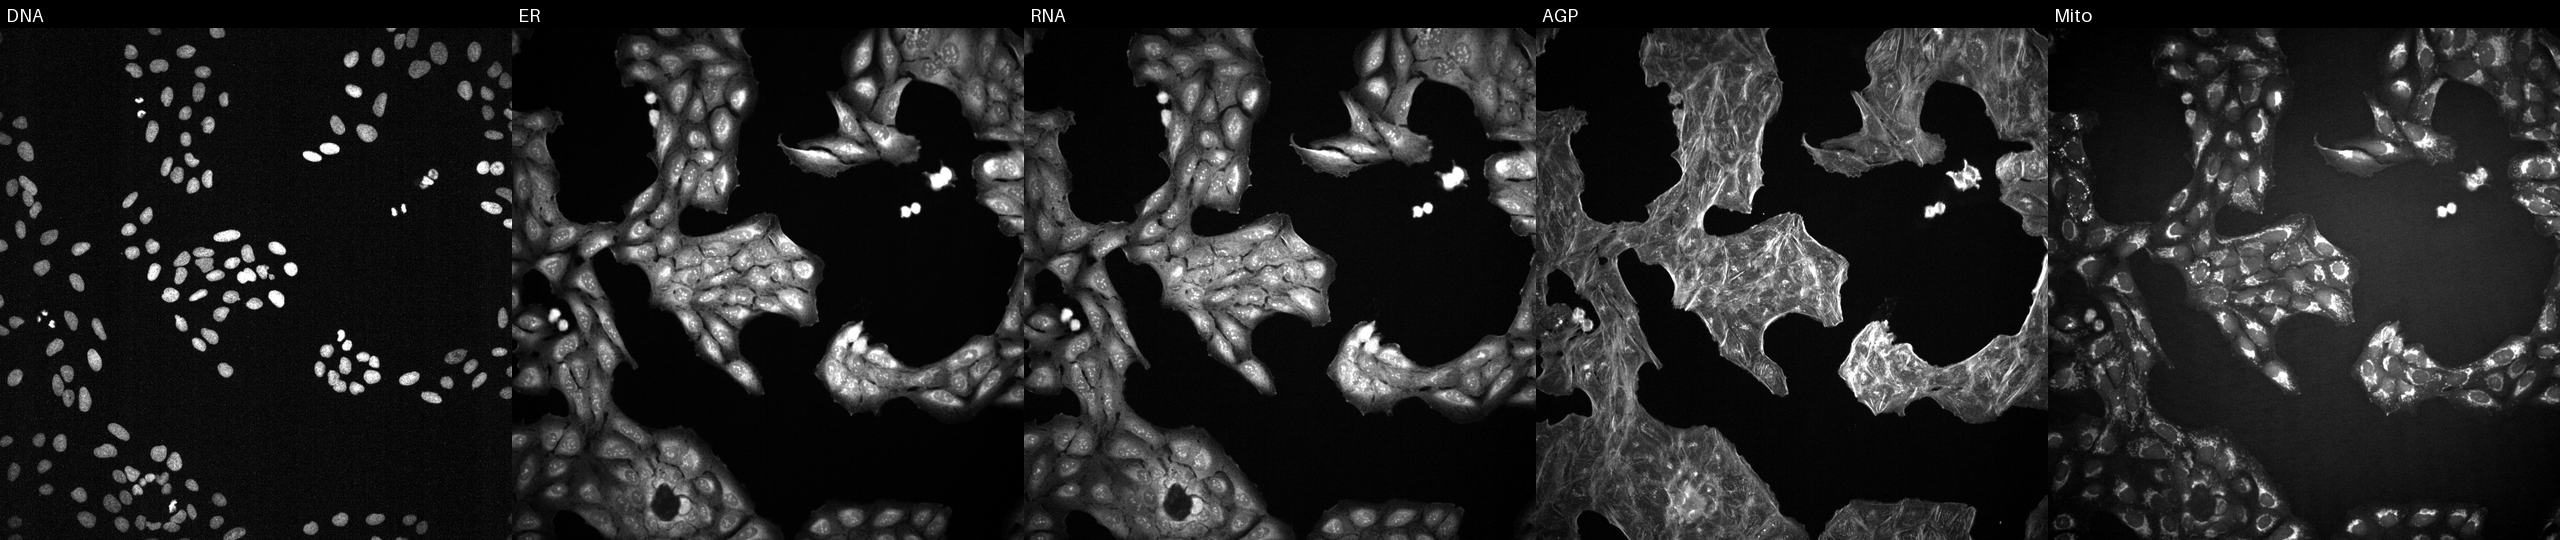
U2OS cells, Cell Painting assay, exposed to a small-molecule compound (JUMP id JCP2022_101929). Channels (left→right): Hoechst 33342, concanavalin A, SYTO 14, phalloidin and WGA, MitoTracker. Each panel is percentile-stretched 16-bit fluorescence.